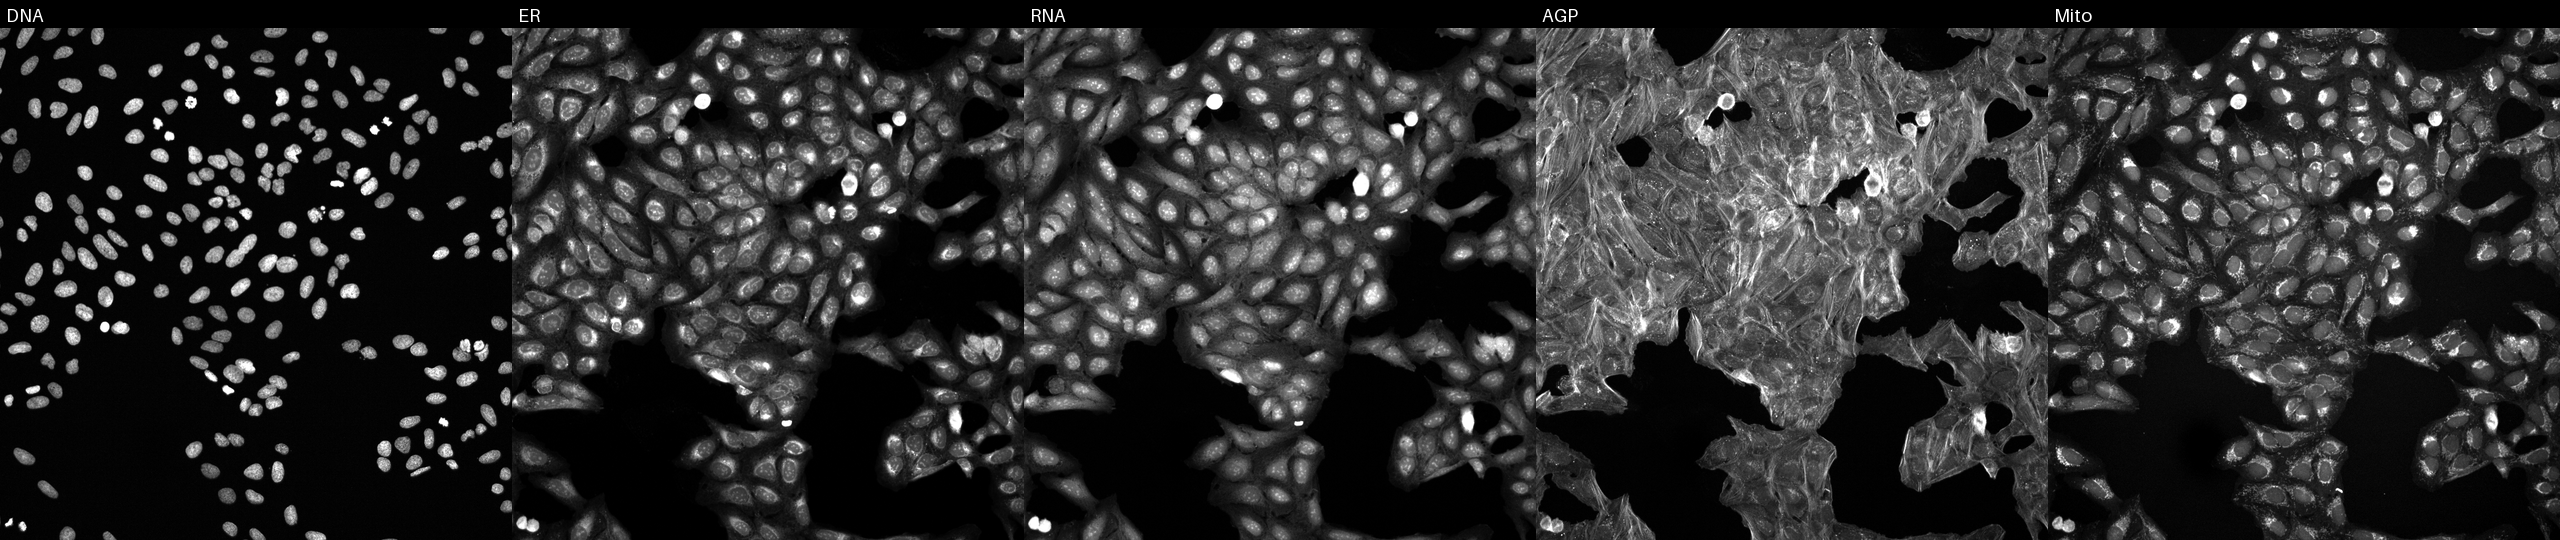
This image strip shows the five Cell Painting channels for a single field of U2OS cells exposed to a small-molecule compound (InChIKey YULUCECVQOCQFQ-UHFFFAOYSA-N) [SMILES: NCC(=O)Nc1ccc(-n2nc(C(F)(F)F)cc2-c2ccc3c(ccc4ccccc43)c2)cc1] (JUMP id JCP2022_110929). Channels (left→right): Hoechst 33342, concanavalin A, SYTO 14, phalloidin and WGA, MitoTracker. Source 6, plate 110000294901, well I14.